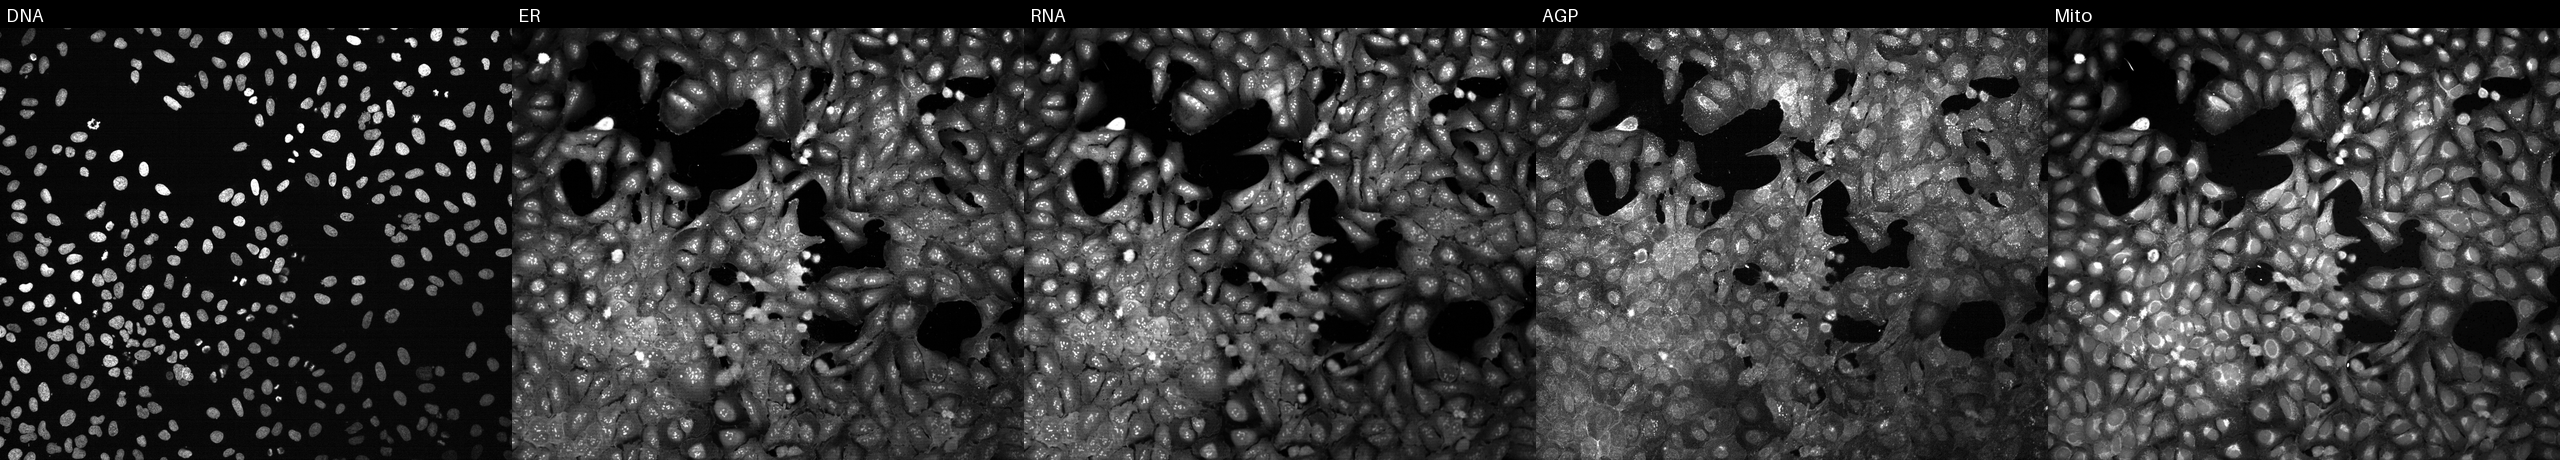
Channels (left→right): DNA, ER, RNA, AGP, and Mito. U2OS osteosarcoma cells CRISPR-edited to disrupt NCK1. Cell Painting assay, JUMP-CP dataset.